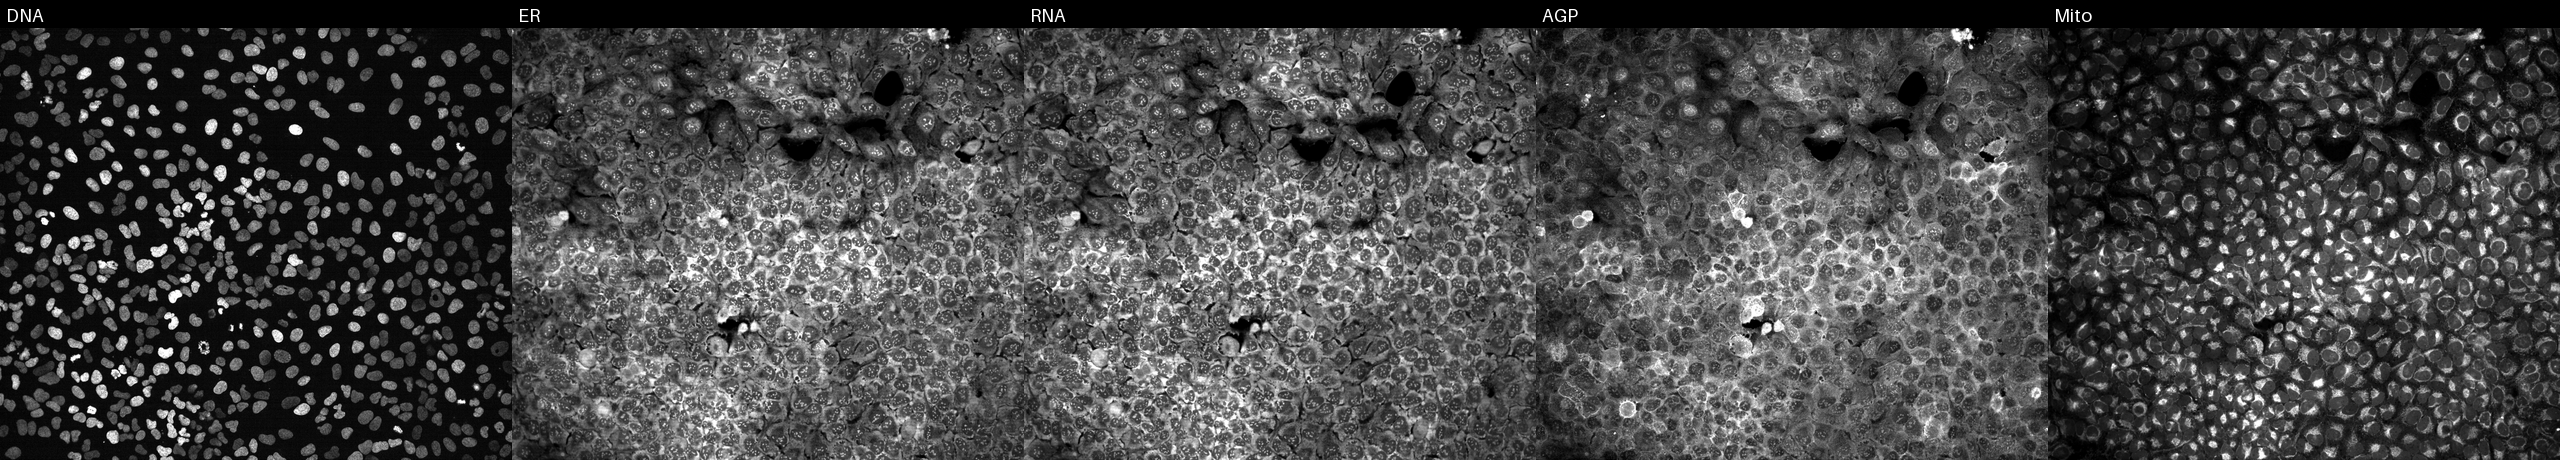
U2OS cells, Cell Painting assay, with no CRISPR guide (negative control). The five panels, left to right, show Hoechst 33342, concanavalin A, SYTO 14, phalloidin and WGA, MitoTracker. Each panel is percentile-stretched 16-bit fluorescence. Source 13, plate CP-CC9-R4-03, well G23.